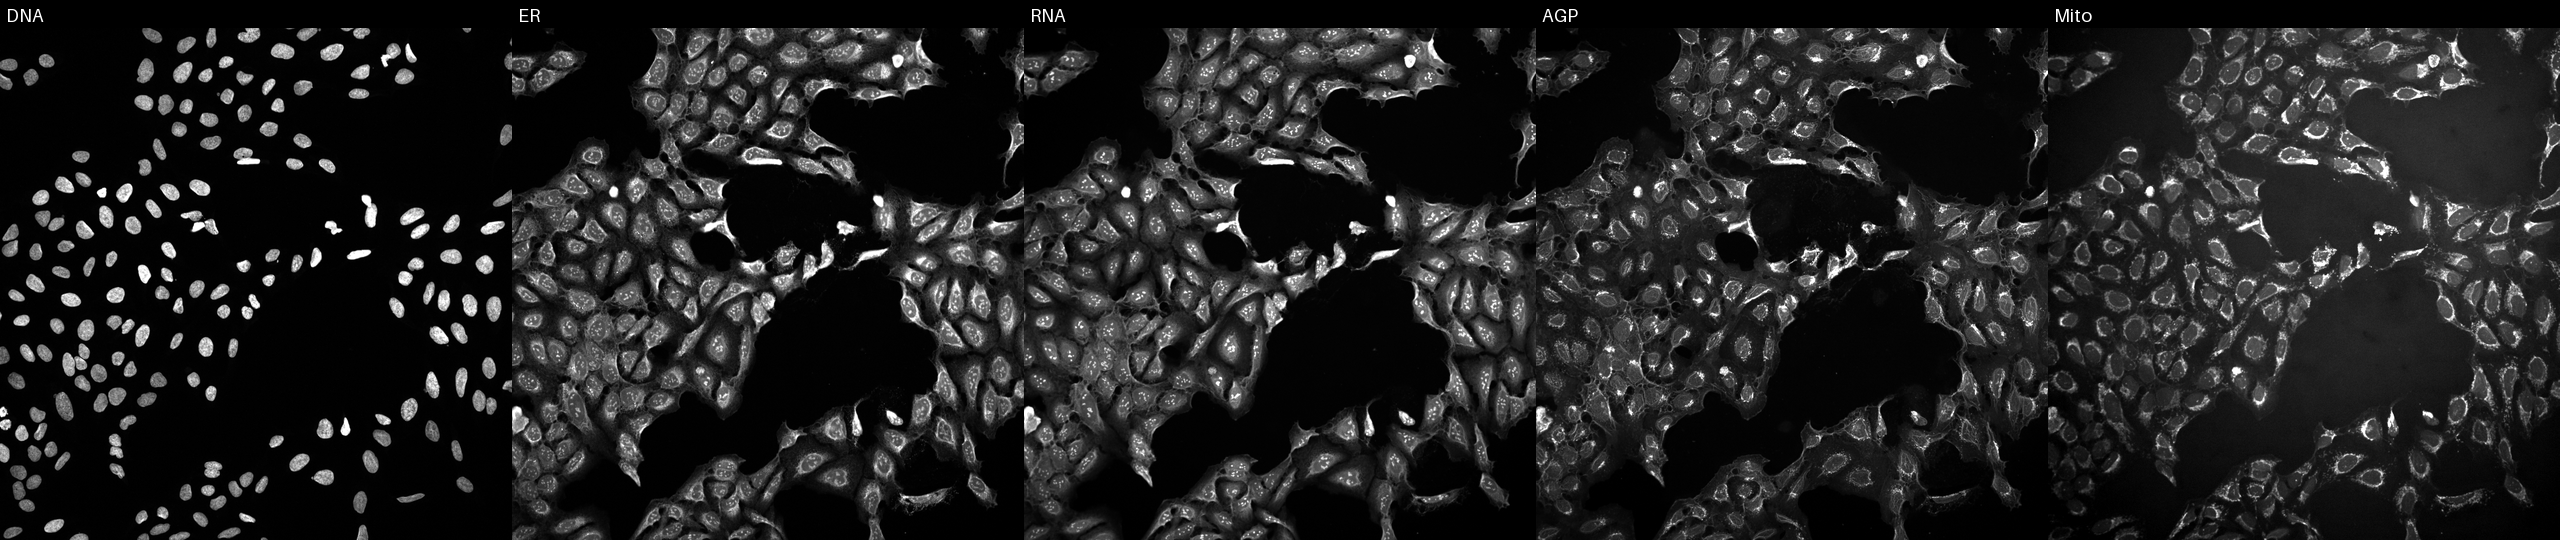
U2OS cells, Cell Painting assay, treated with a small-molecule compound (InChIKey NXNKJLOEGWSJGI-UHFFFAOYSA-N) [SMILES: CN1C(=O)N(c2cc(Cl)cc(Cl)c2)C(=O)C12CN(Cc1cc(C(=O)O)cs1)CC2c1ccc(C#N)cc1]. Channels (left→right): DNA, ER, RNA, AGP, and Mito. Each panel is percentile-stretched 16-bit fluorescence.